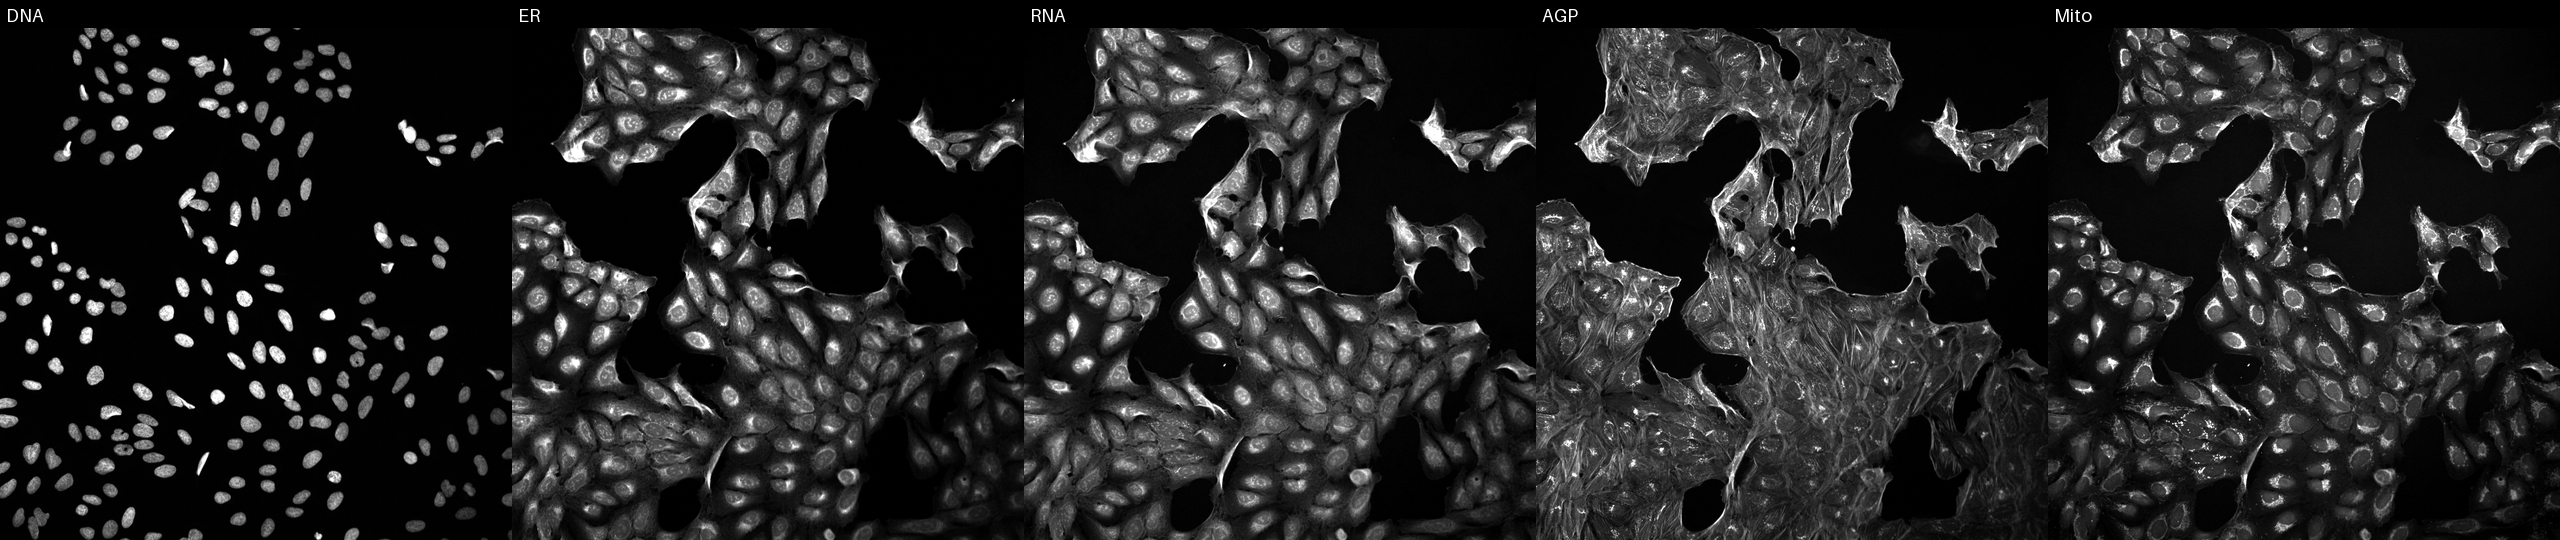
U2OS cells, Cell Painting assay, exposed to a small-molecule compound (InChIKey HJYYPODYNSCCOU-UHFFFAOYSA-N) [SMILES: COC1C=COC2(C)Oc3c(C)c(O)c4c(O)c(cc(O)c4c3C2=O)NC(=O)C(C)=CC=CC(C)C(O)C(C)C(O)C(C)C(OC(C)=O)C1C]. From left to right: DNA (nuclei); ER (endoplasmic reticulum); RNA (nucleoli and cytoplasmic RNA); AGP (actin cytoskeleton, Golgi, and plasma membrane); Mito (mitochondria). Each panel is percentile-stretched 16-bit fluorescence. Source 5, plate ACPJUM012, well A22.